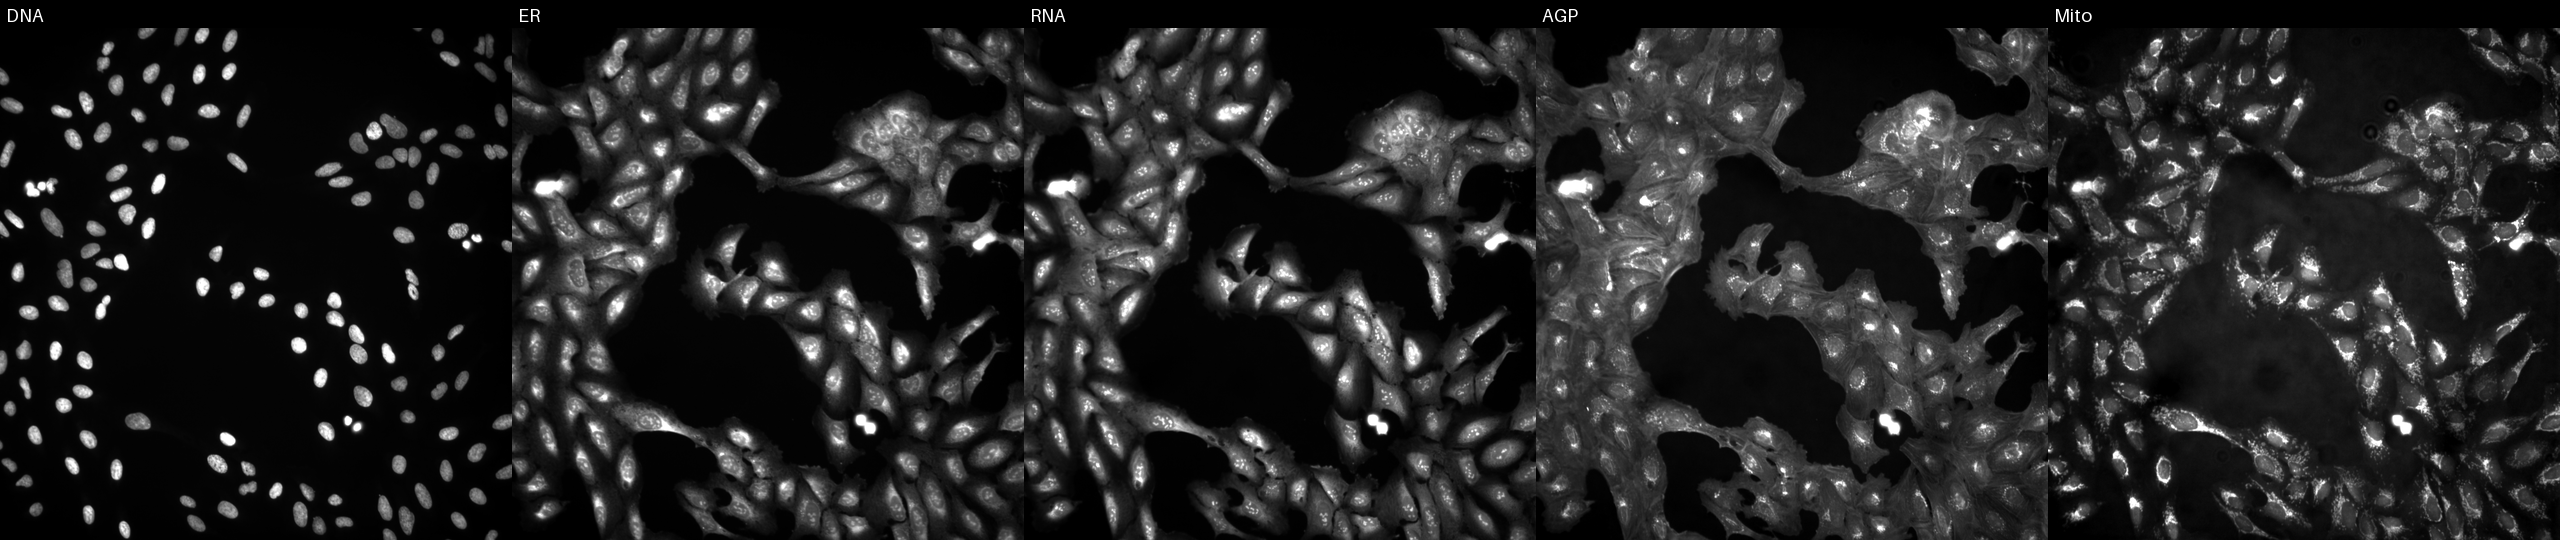
Five-channel Cell Painting image of U2OS cells in an empty control well (no perturbation) (JUMP id JCP2022_999999). Channels (left→right): DNA, ER, RNA, AGP, and Mito. Source 4, plate BR00123946, well C24.